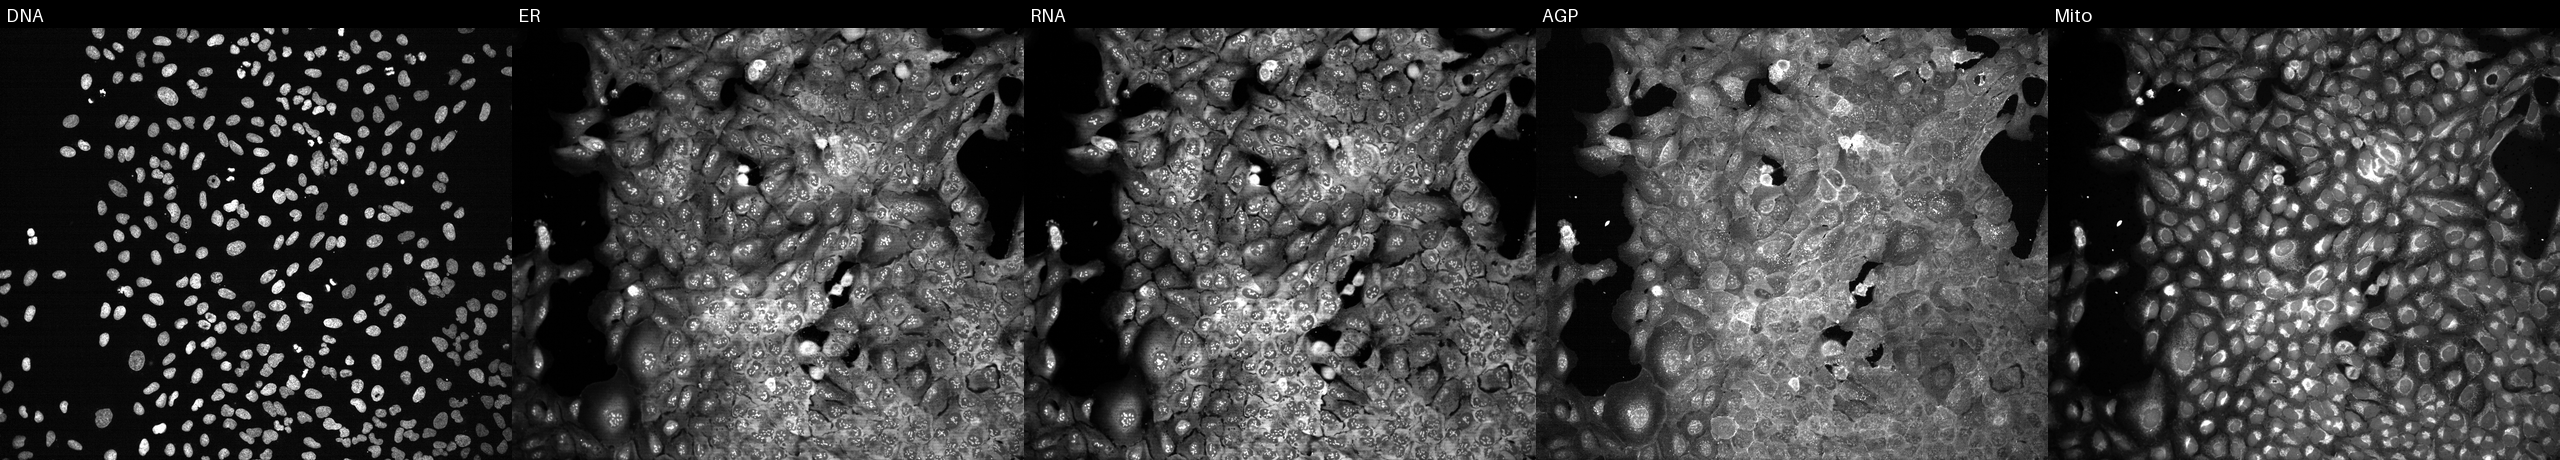
JUMP Cell Painting — CRISPR plate. U2OS cells CRISPR-edited to disrupt PRMT3. Panels show, left to right, Hoechst 33342, concanavalin A, SYTO 14, phalloidin and WGA, MitoTracker.